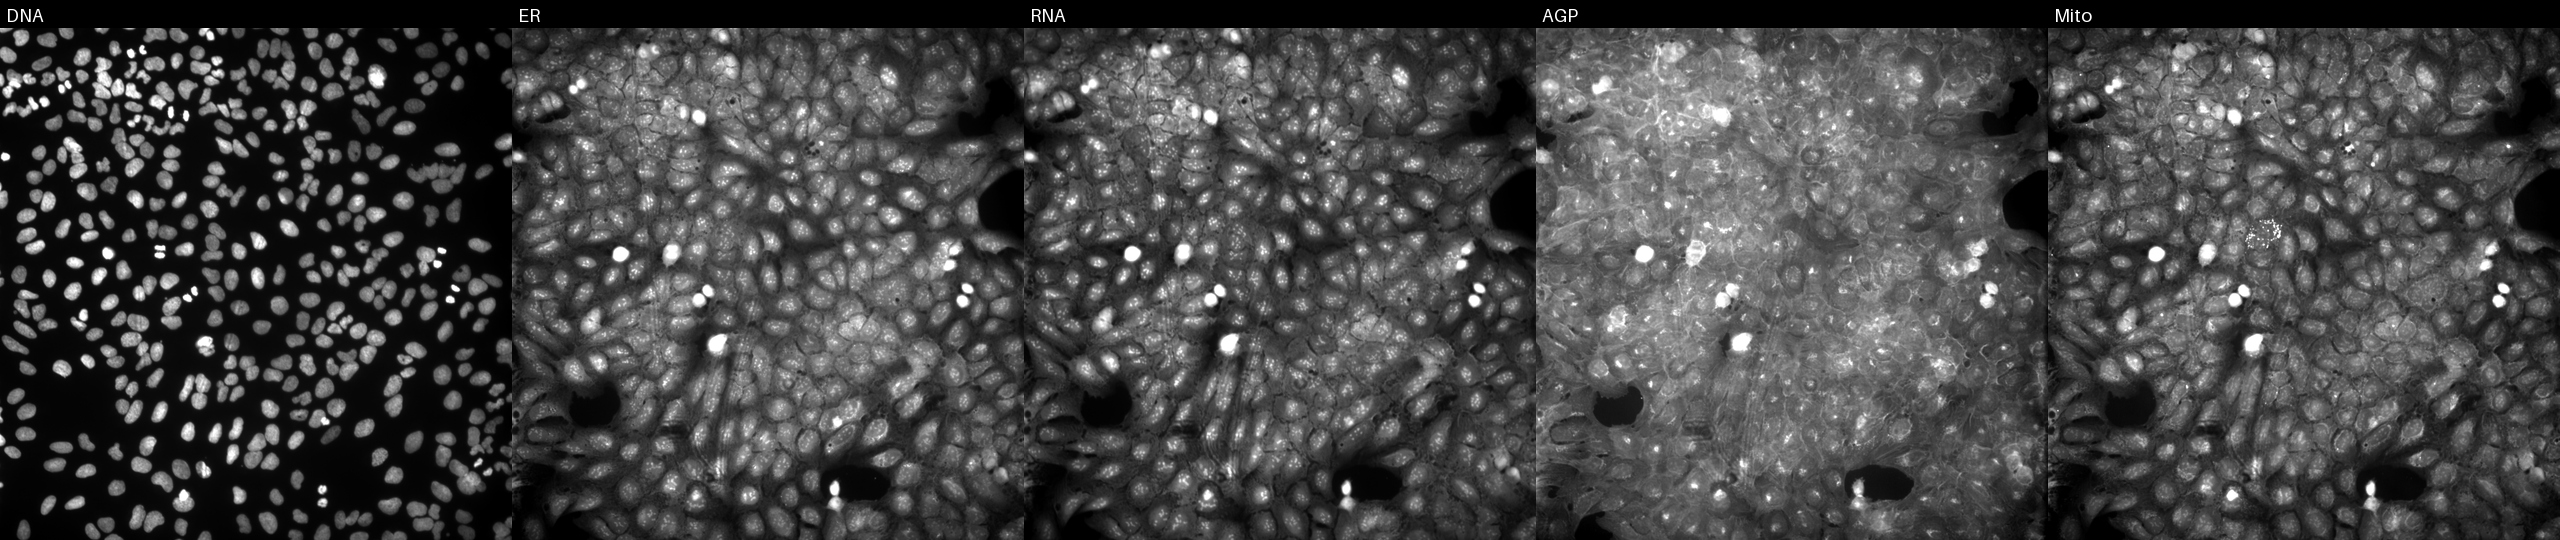
JUMP Cell Painting — COMPOUND plate. U2OS cells treated with a small-molecule compound (InChIKey SWKLSLWFIIQVLD-UHFFFAOYSA-N) [SMILES: CCC1=NN(C(=O)Cc2ccc(OC)cc2)C(O)(C(F)(F)F)C1]. Panels show, left to right, DNA, ER, RNA, AGP, and Mito.